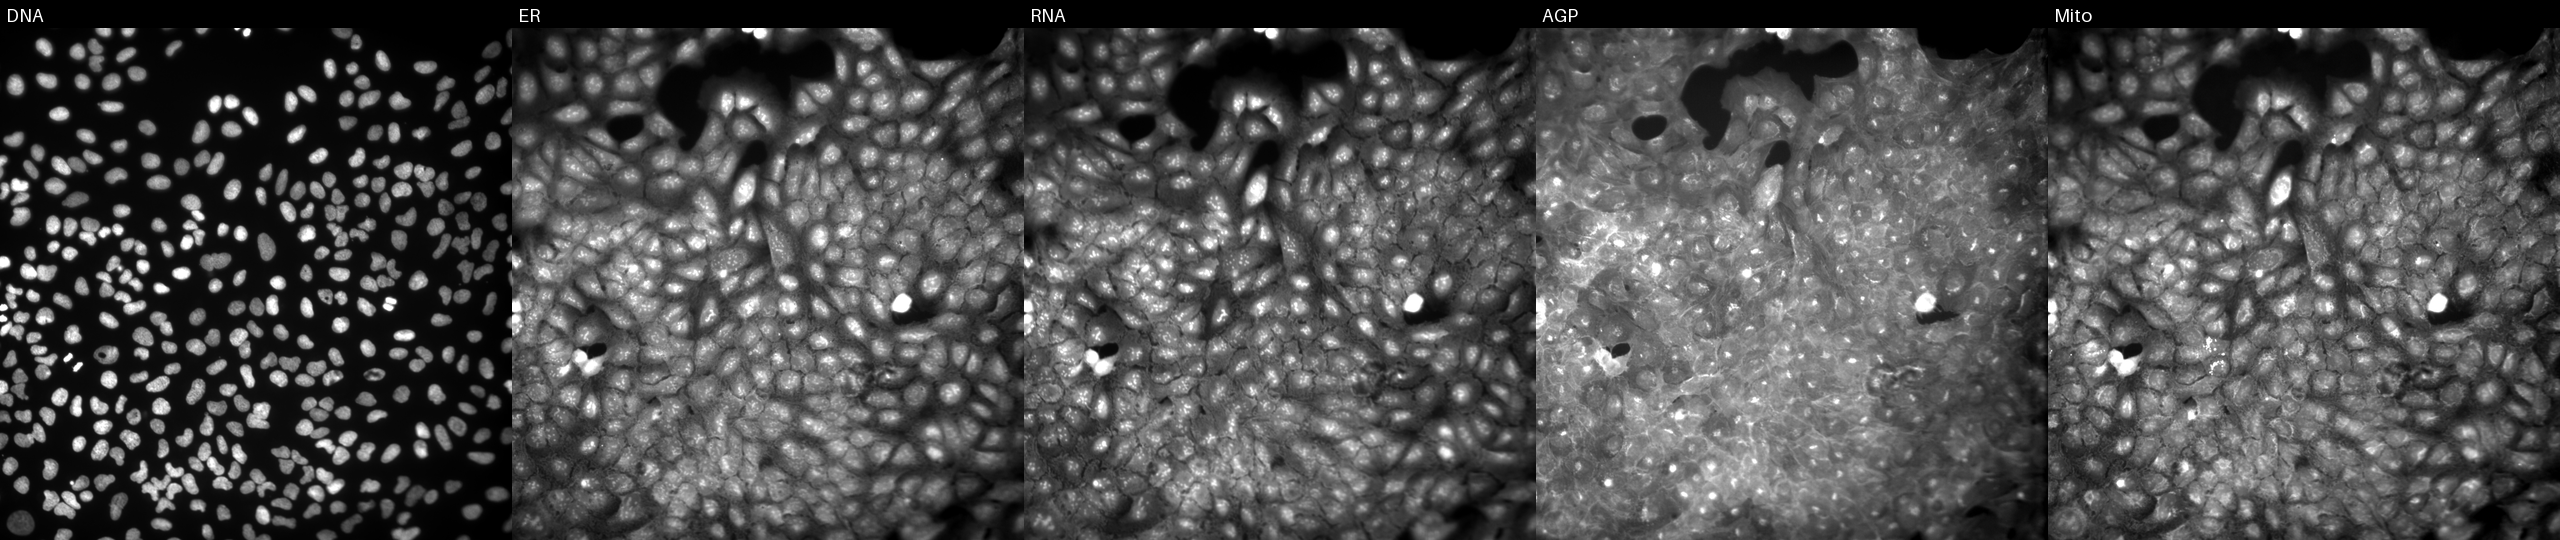
U2OS cells, Cell Painting assay, treated with a small-molecule compound (InChIKey JJDXSVKAZGKZPV-UHFFFAOYSA-N) [SMILES: CCOC(=O)c1ccc(N=c2[nH]cnc3ccccc23)cc1]. The five panels, left to right, show DNA, ER, RNA, AGP, and Mito. Each panel is percentile-stretched 16-bit fluorescence.